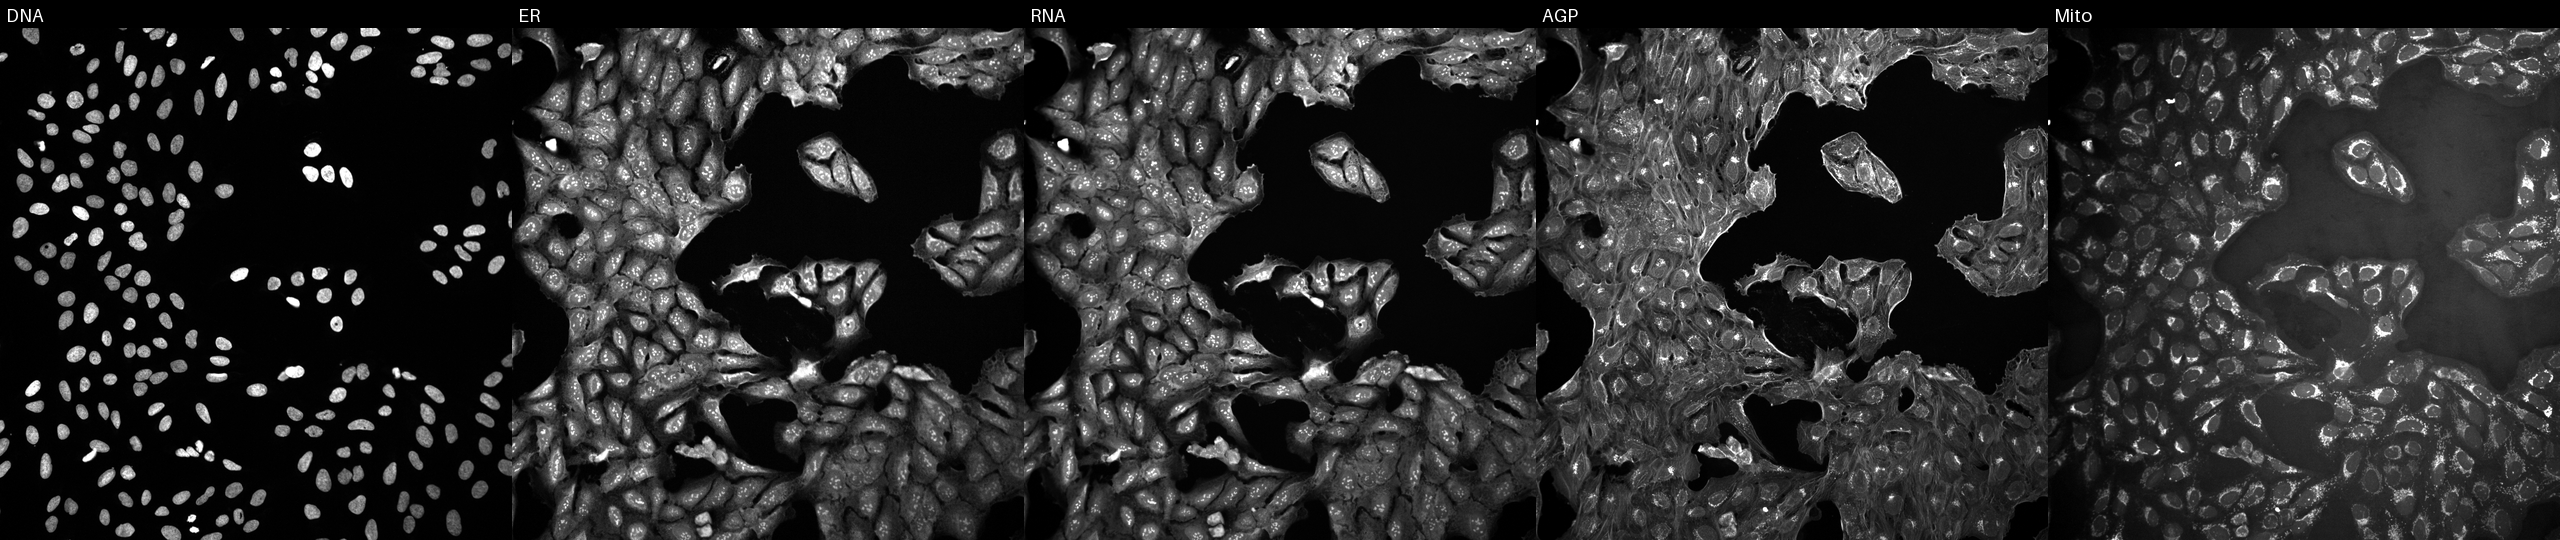
U2OS cells, Cell Painting assay, treated with a small-molecule compound (InChIKey FRYSWYGFNOOGKT-UHFFFAOYSA-N) (JUMP id JCP2022_022571). Channels (left→right): Hoechst 33342, concanavalin A, SYTO 14, phalloidin and WGA, MitoTracker. Each panel is percentile-stretched 16-bit fluorescence.